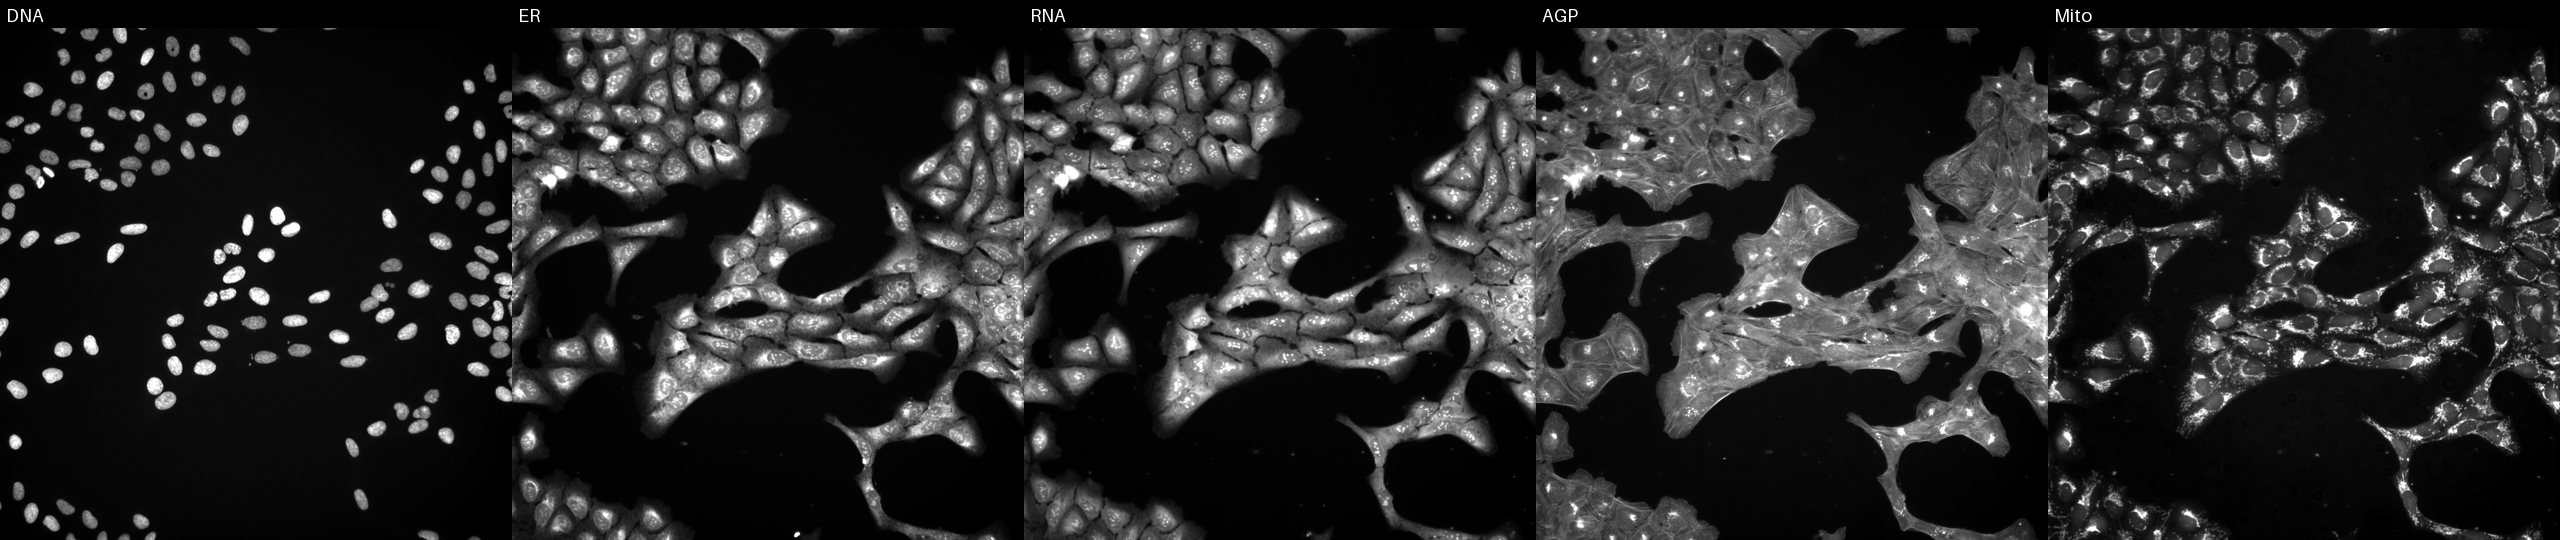
From left to right: DNA, ER, RNA, AGP, and Mito. U2OS osteosarcoma cells treated with a small-molecule compound (InChIKey JBBLBJWTYWGRCU-UHFFFAOYSA-N) (JUMP id JCP2022_038613). Cell Painting assay, JUMP-CP dataset. Source 3, plate BR5867a3, well L08.